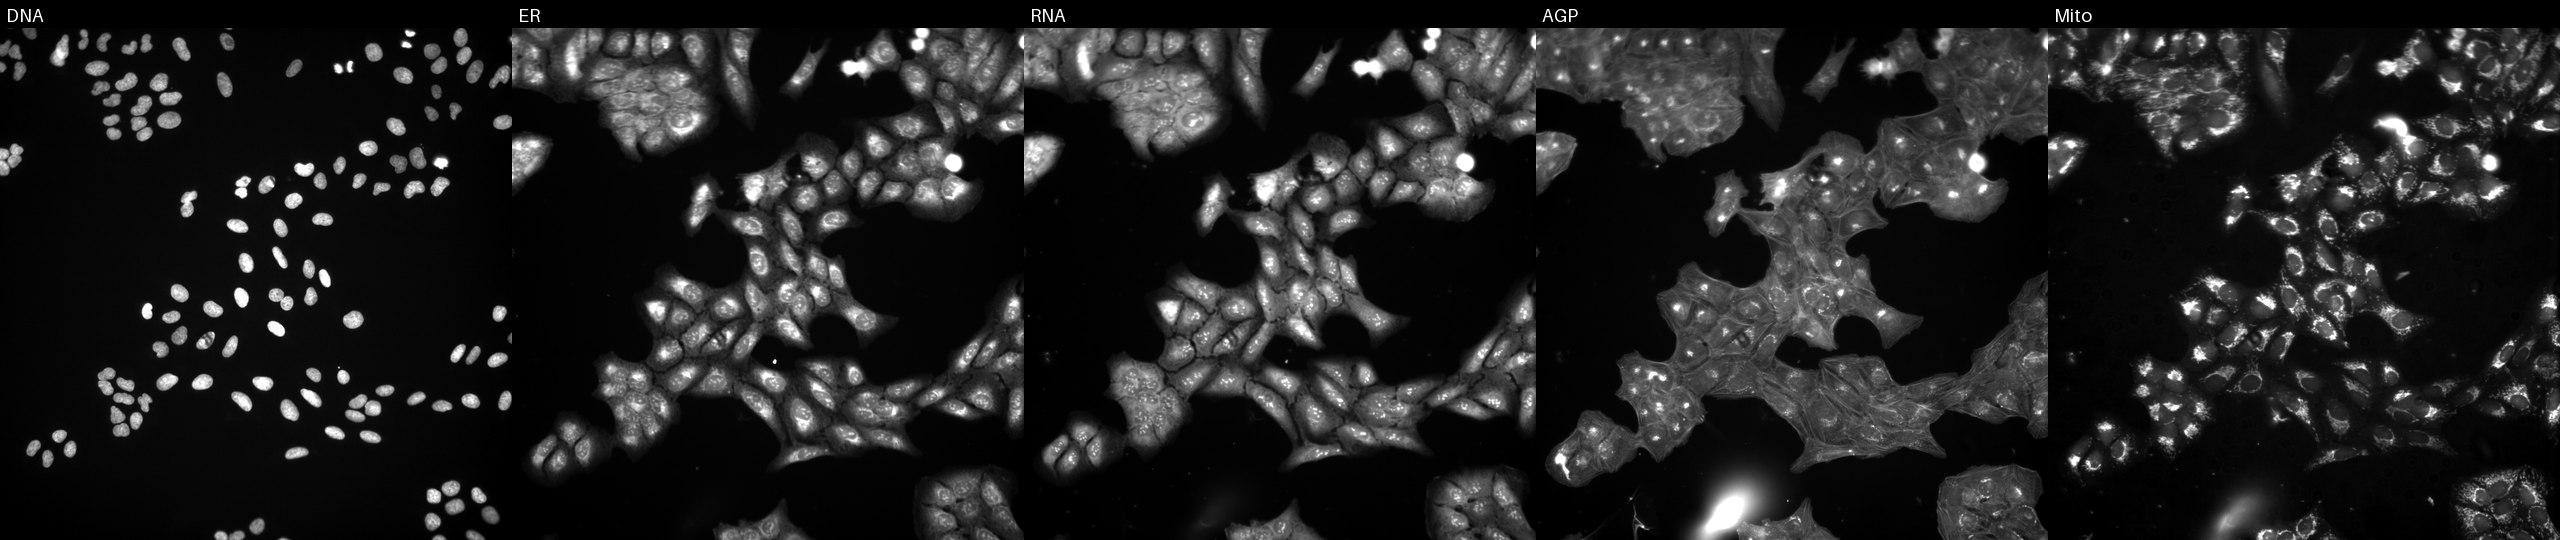
This image strip shows the five Cell Painting channels for a single field of U2OS cells in an empty control well (no perturbation) (JUMP id JCP2022_999999). Channels (left→right): DNA, ER, RNA, AGP, and Mito. Source 3, plate BR5867b3, well P10.